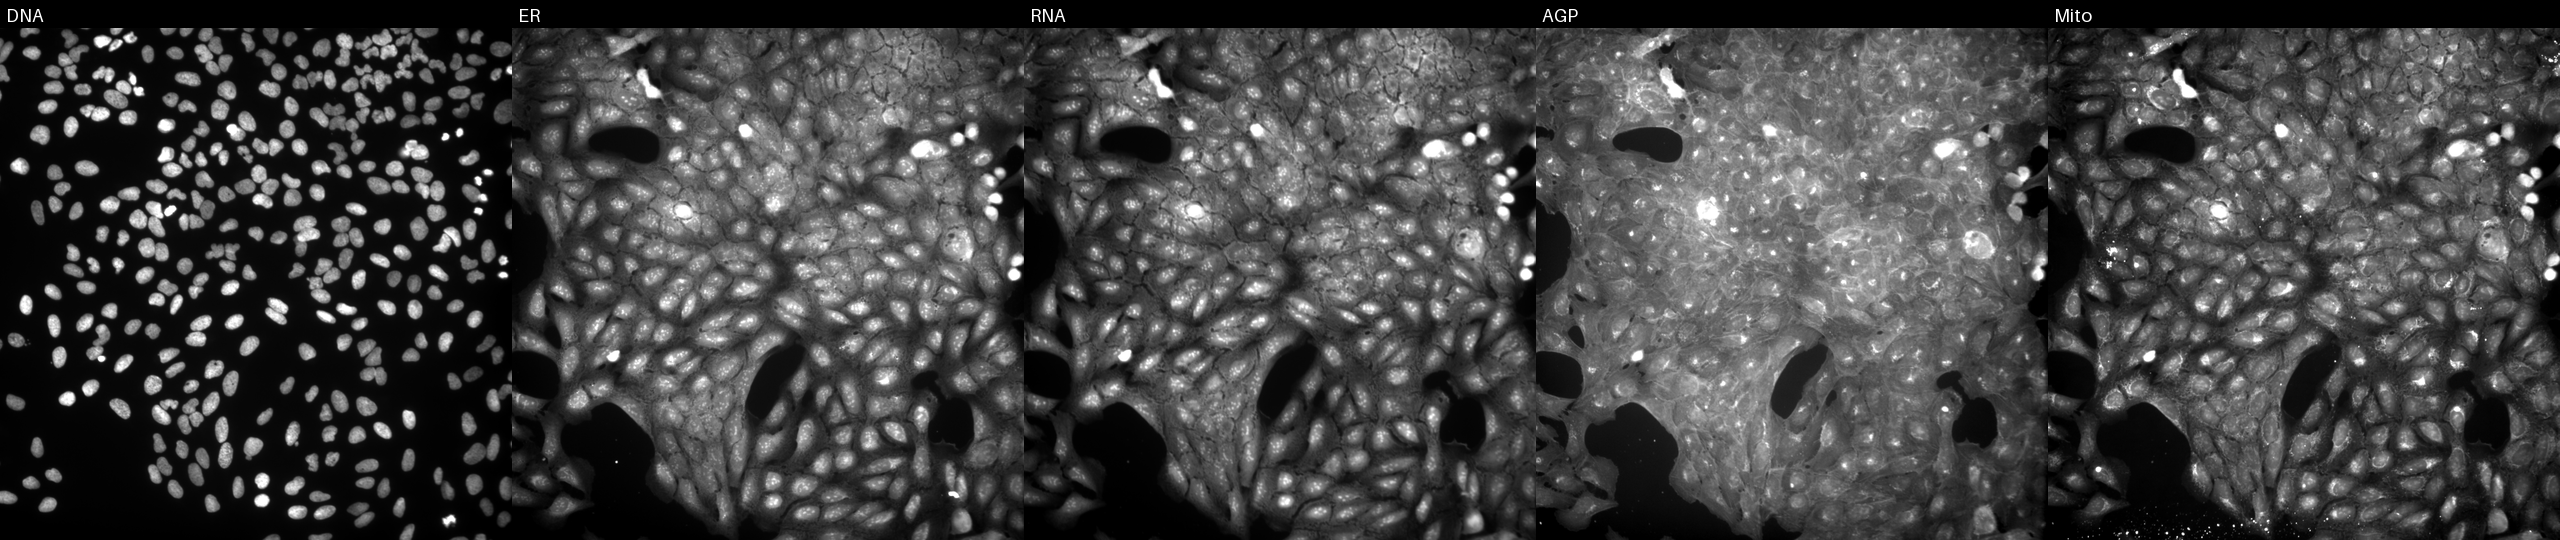
U2OS cells, Cell Painting assay, exposed to a small-molecule compound (InChIKey WCMLSZGTZCUCPL-UHFFFAOYSA-N) (JUMP id JCP2022_097880). Channels (left→right): DNA (nuclei); ER (endoplasmic reticulum); RNA (nucleoli and cytoplasmic RNA); AGP (actin cytoskeleton, Golgi, and plasma membrane); Mito (mitochondria). Each panel is percentile-stretched 16-bit fluorescence.